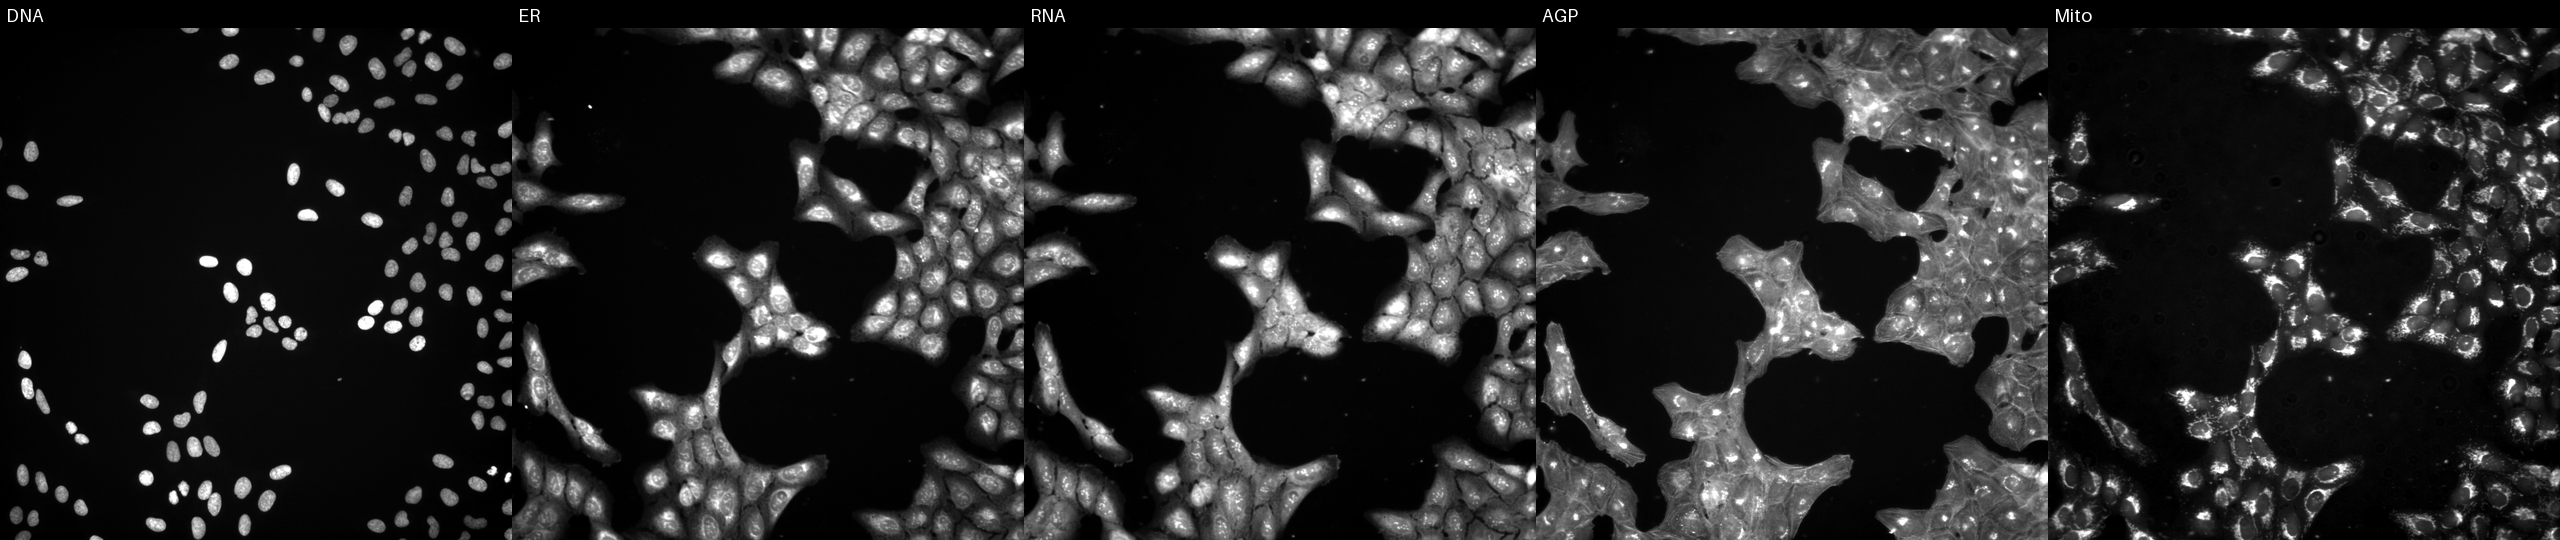
High-content fluorescence microscopy (Cell Painting). Cell line: U2OS. Perturbation: exposed to a small-molecule compound (InChIKey KYFVLVBNPSBBRN-UHFFFAOYSA-N) (JUMP id JCP2022_047755). The five panels, left to right, show DNA, ER, RNA, AGP, and Mito.